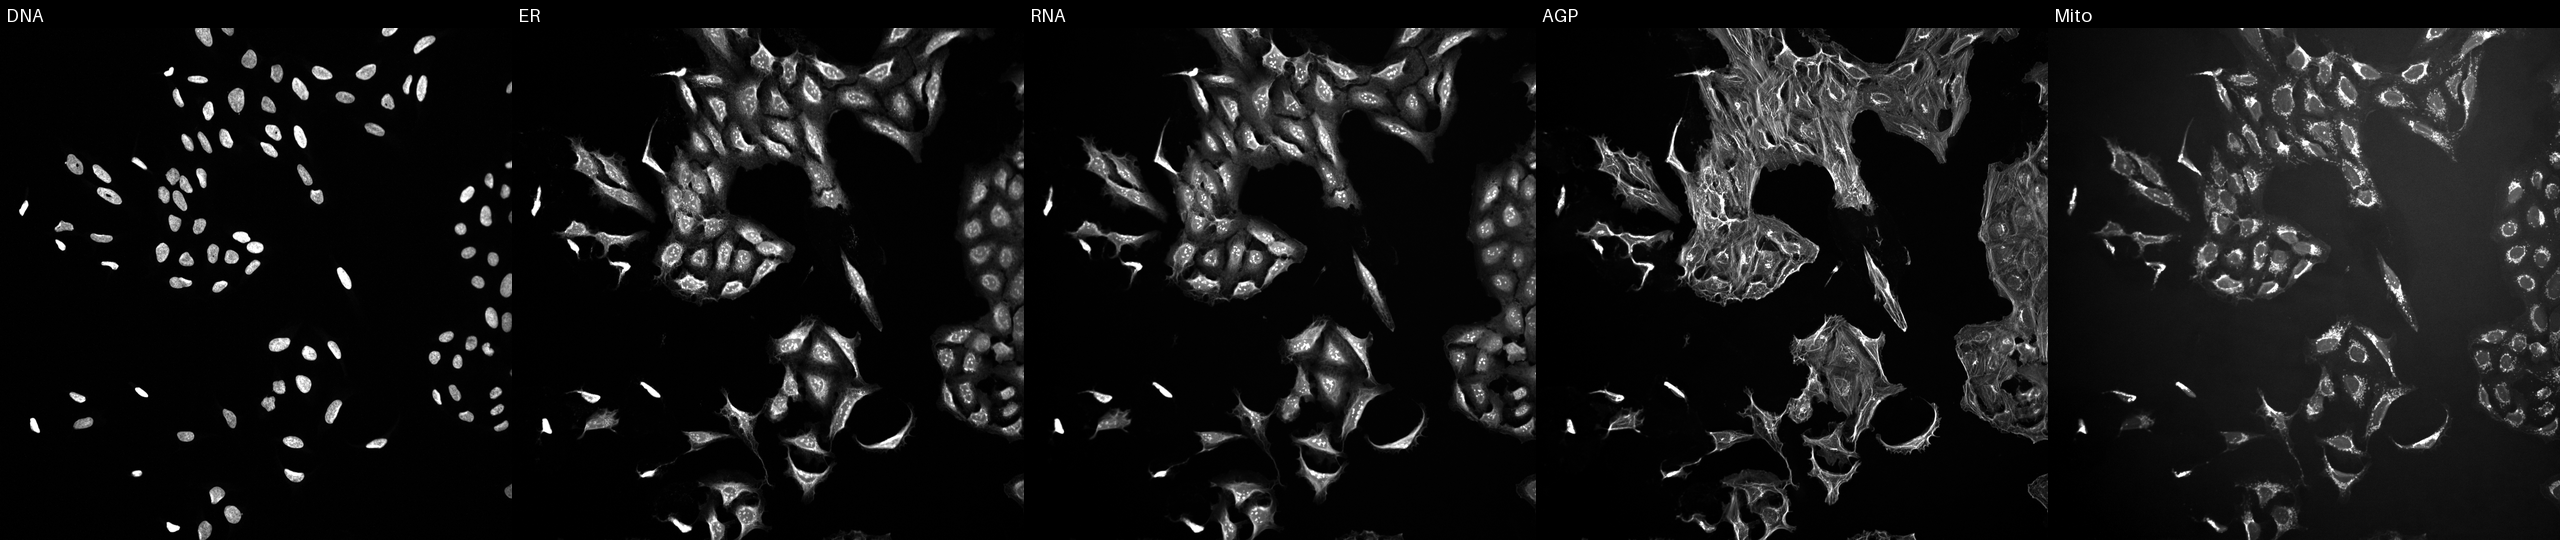
Five-channel Cell Painting image of U2OS cells perturbed with a small-molecule compound (InChIKey KXDROGADUISDGY-UHFFFAOYSA-N). The five panels, left to right, show DNA (nuclei); ER (endoplasmic reticulum); RNA (nucleoli and cytoplasmic RNA); AGP (actin cytoskeleton, Golgi, and plasma membrane); Mito (mitochondria).